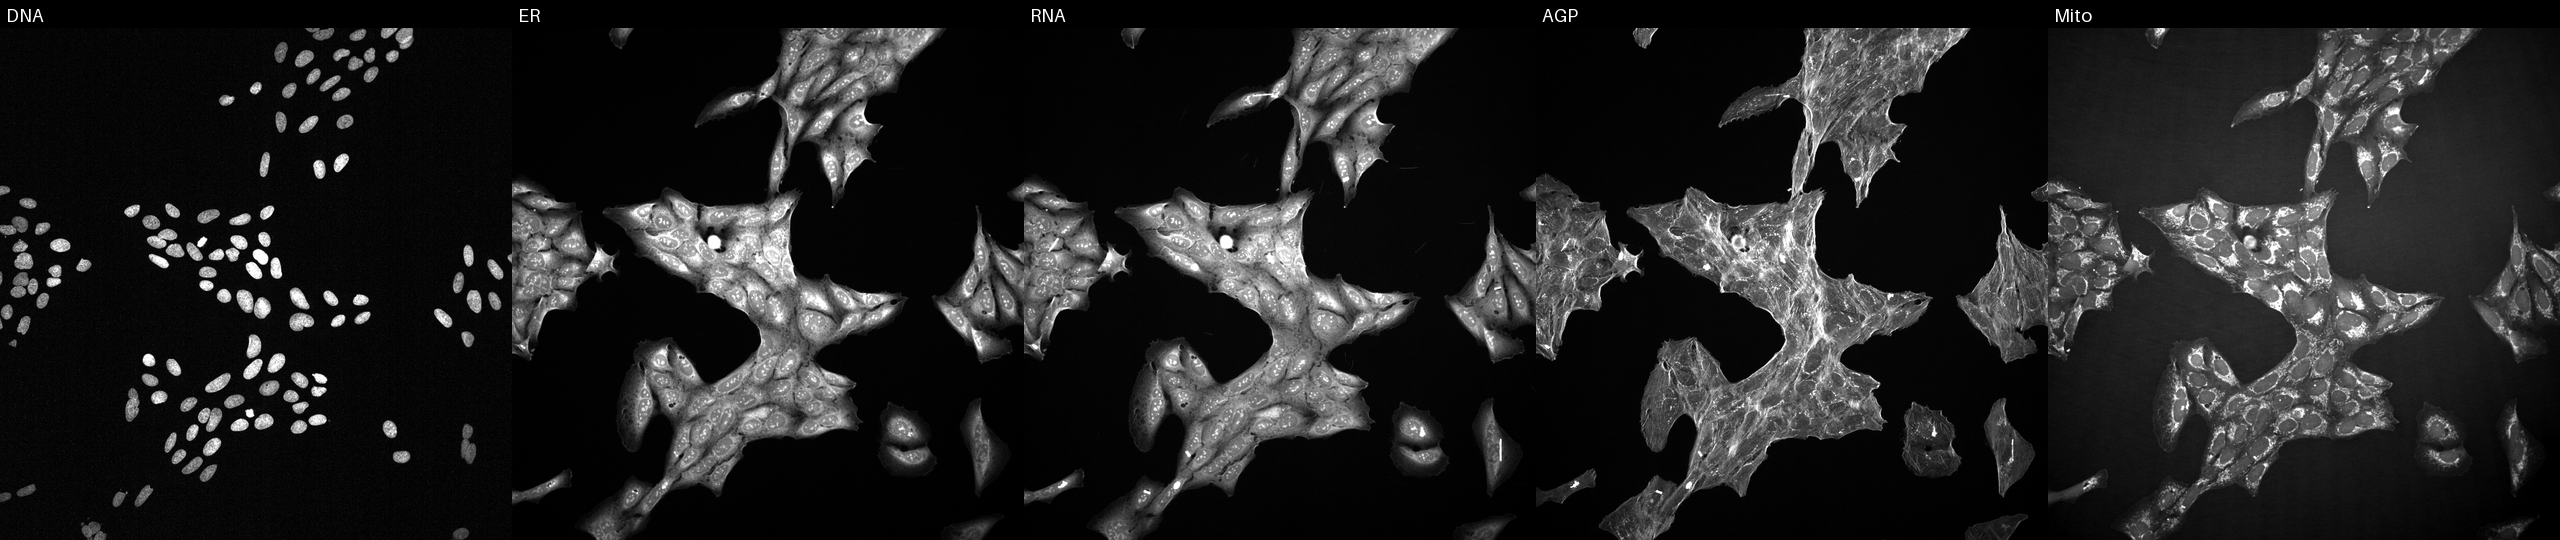
The five panels, left to right, show Hoechst 33342, concanavalin A, SYTO 14, phalloidin and WGA, MitoTracker. U2OS osteosarcoma cells perturbed with a small-molecule compound [SMILES: O=C1NC(=O)c2c1c1c3ccccc3[nH]c1c1[nH]c3ccccc3c21] (JUMP id JCP2022_043287). Cell Painting assay, JUMP-CP dataset.